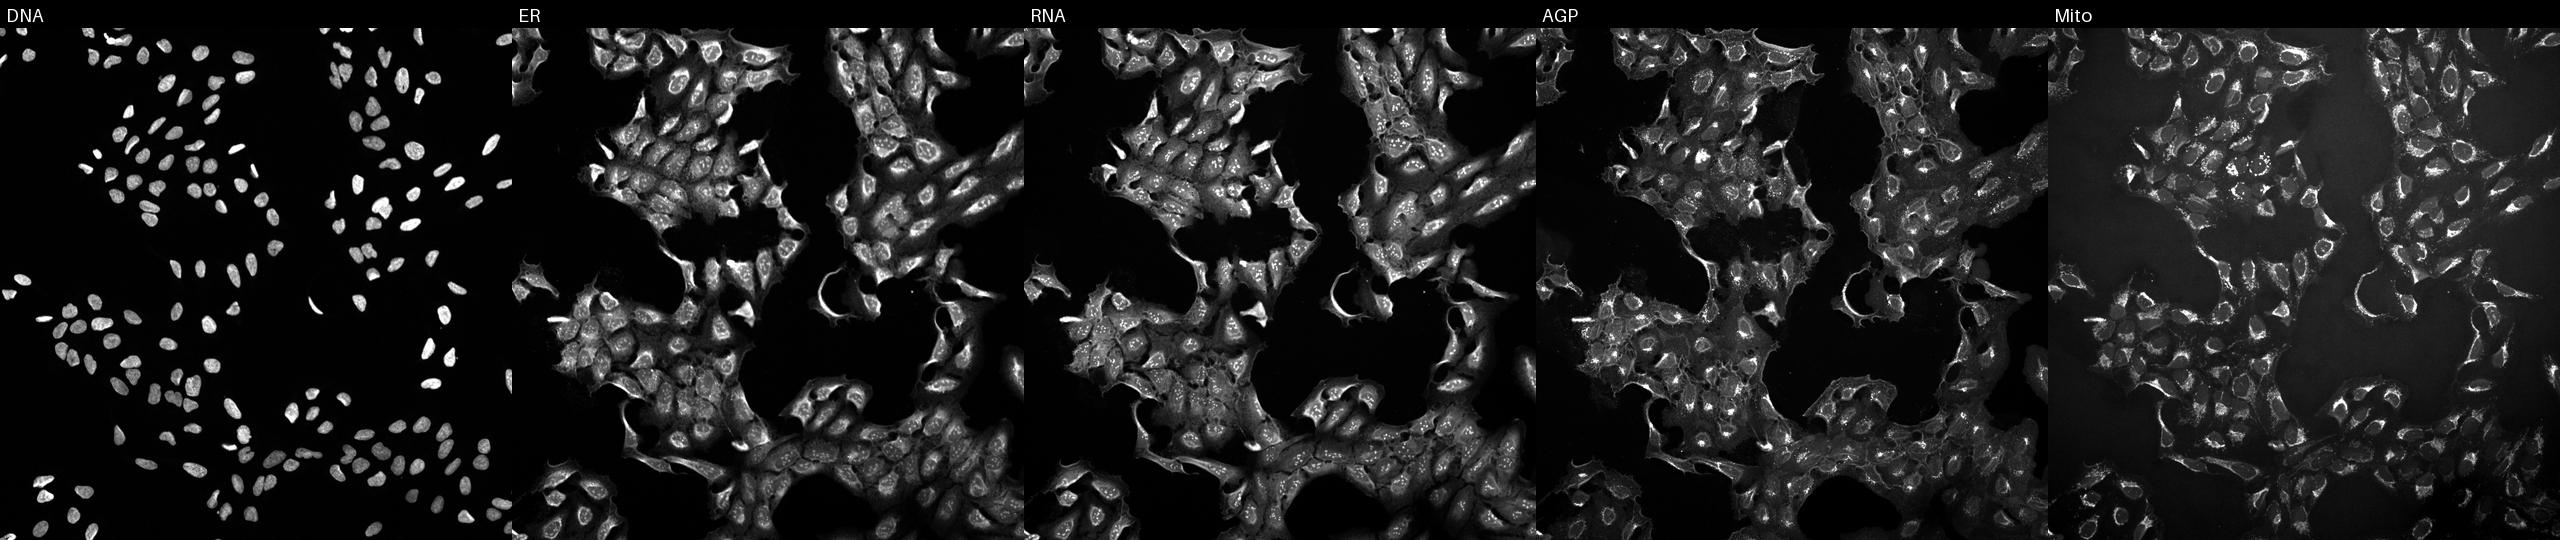
Five-channel Cell Painting image of U2OS cells exposed to a small-molecule compound (JUMP id JCP2022_088224). From left to right: DNA (nuclei); ER (endoplasmic reticulum); RNA (nucleoli and cytoplasmic RNA); AGP (actin cytoskeleton, Golgi, and plasma membrane); Mito (mitochondria).